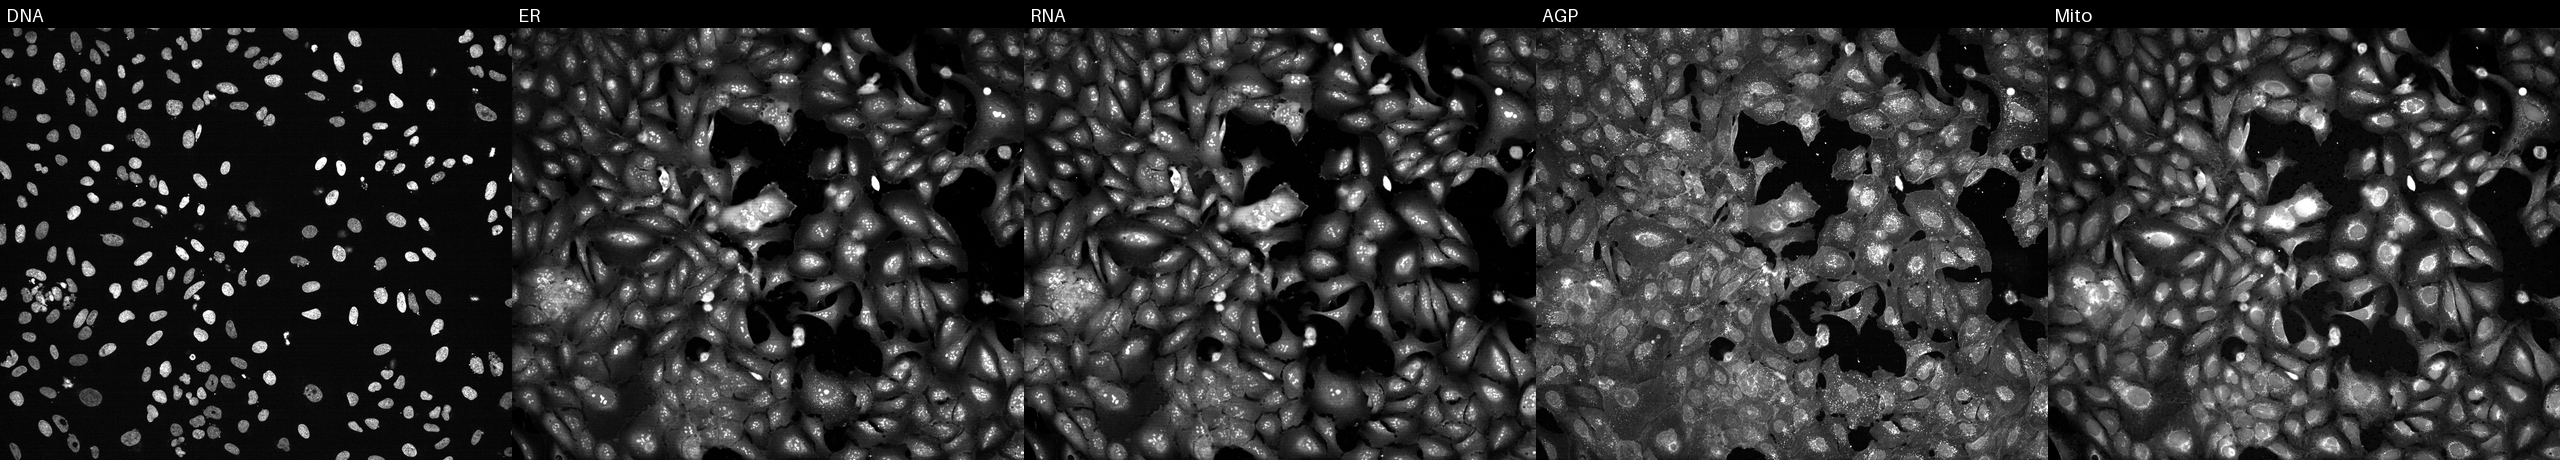
This image strip shows the five Cell Painting channels for a single field of U2OS cells CRISPR-edited to disrupt BLM (JUMP id JCP2022_800887). From left to right: DNA, ER, RNA, AGP, and Mito.